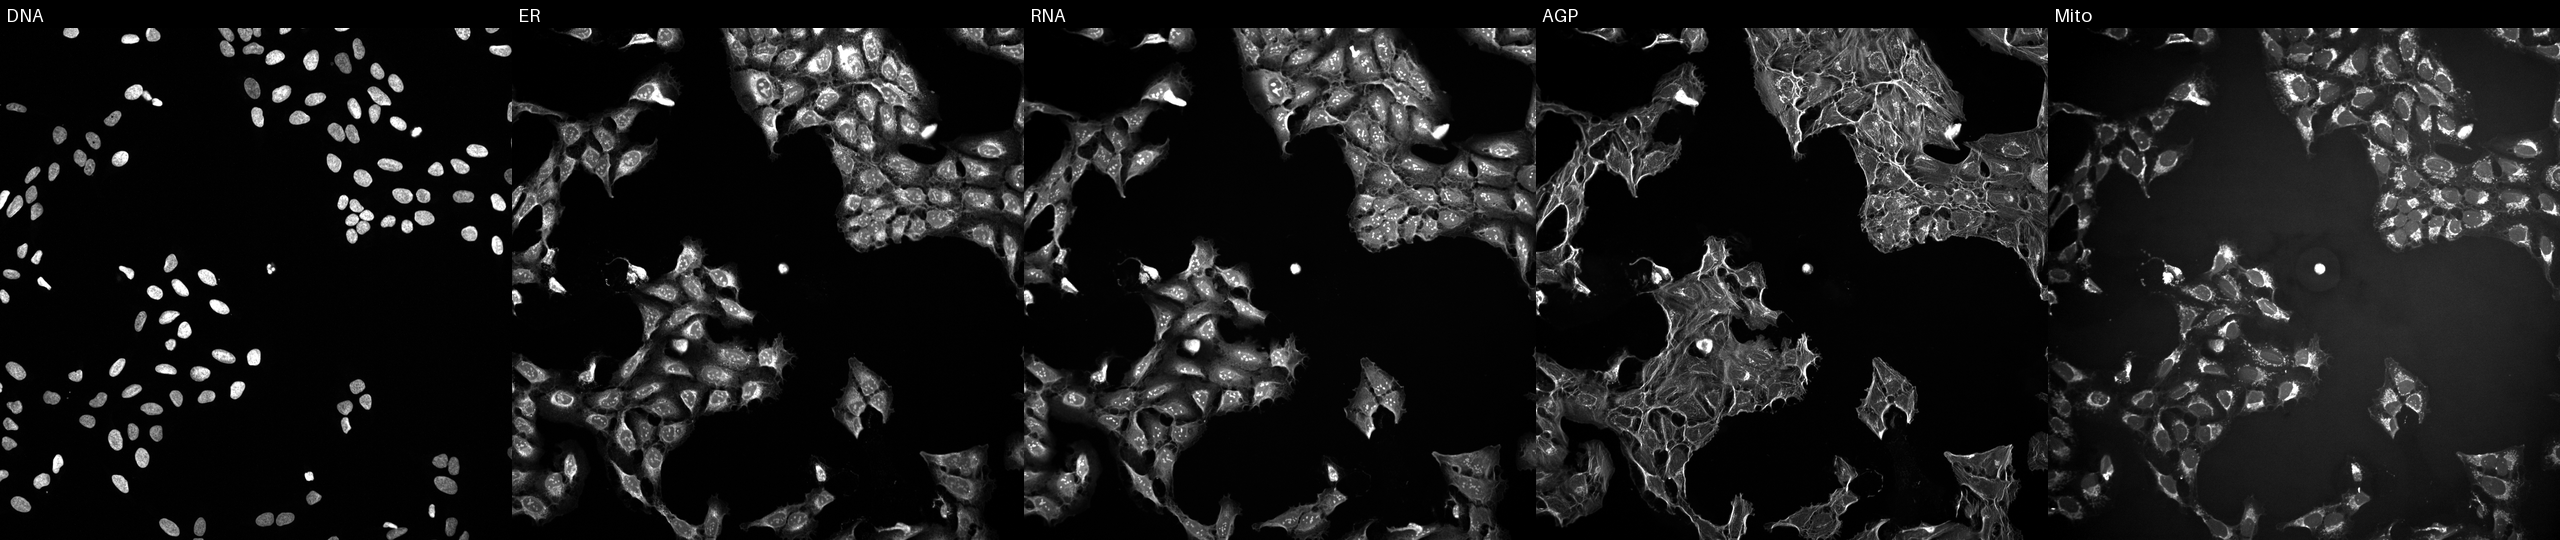
Five-channel Cell Painting image of U2OS cells perturbed with a small-molecule compound. Channels (left→right): DNA, ER, RNA, AGP, and Mito. Source 10, plate Dest210727-153003, well O08.